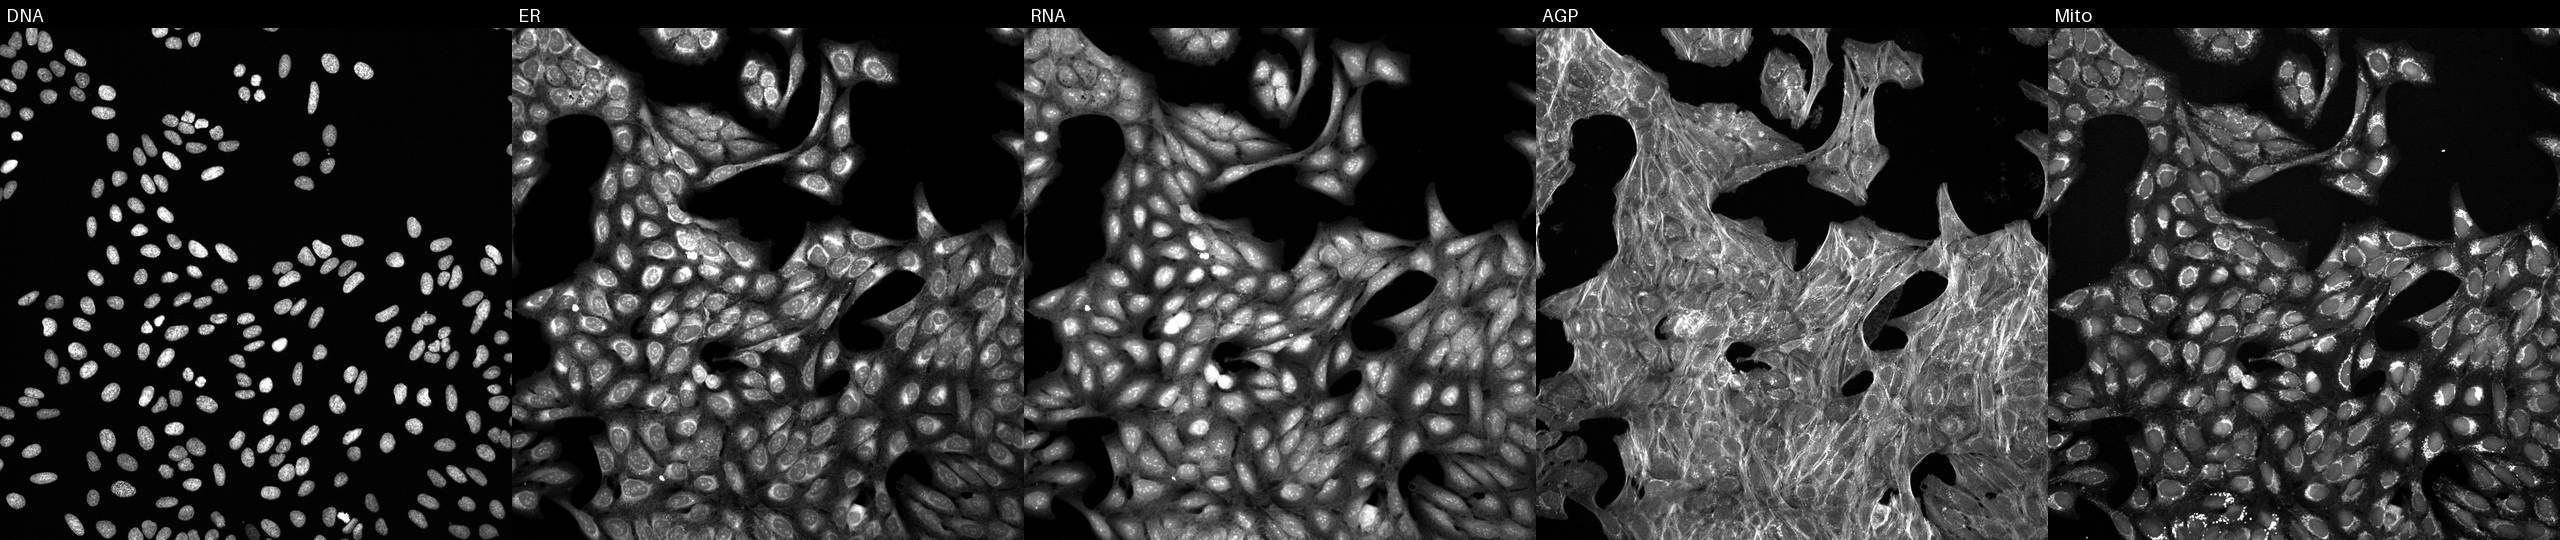
From left to right: DNA (nuclei); ER (endoplasmic reticulum); RNA (nucleoli and cytoplasmic RNA); AGP (actin cytoskeleton, Golgi, and plasma membrane); Mito (mitochondria). U2OS osteosarcoma cells exposed to a small-molecule compound (InChIKey CUIHSIWYWATEQL-UHFFFAOYSA-N). Cell Painting assay, JUMP-CP dataset. Source 6, plate 110000294901, well I17.